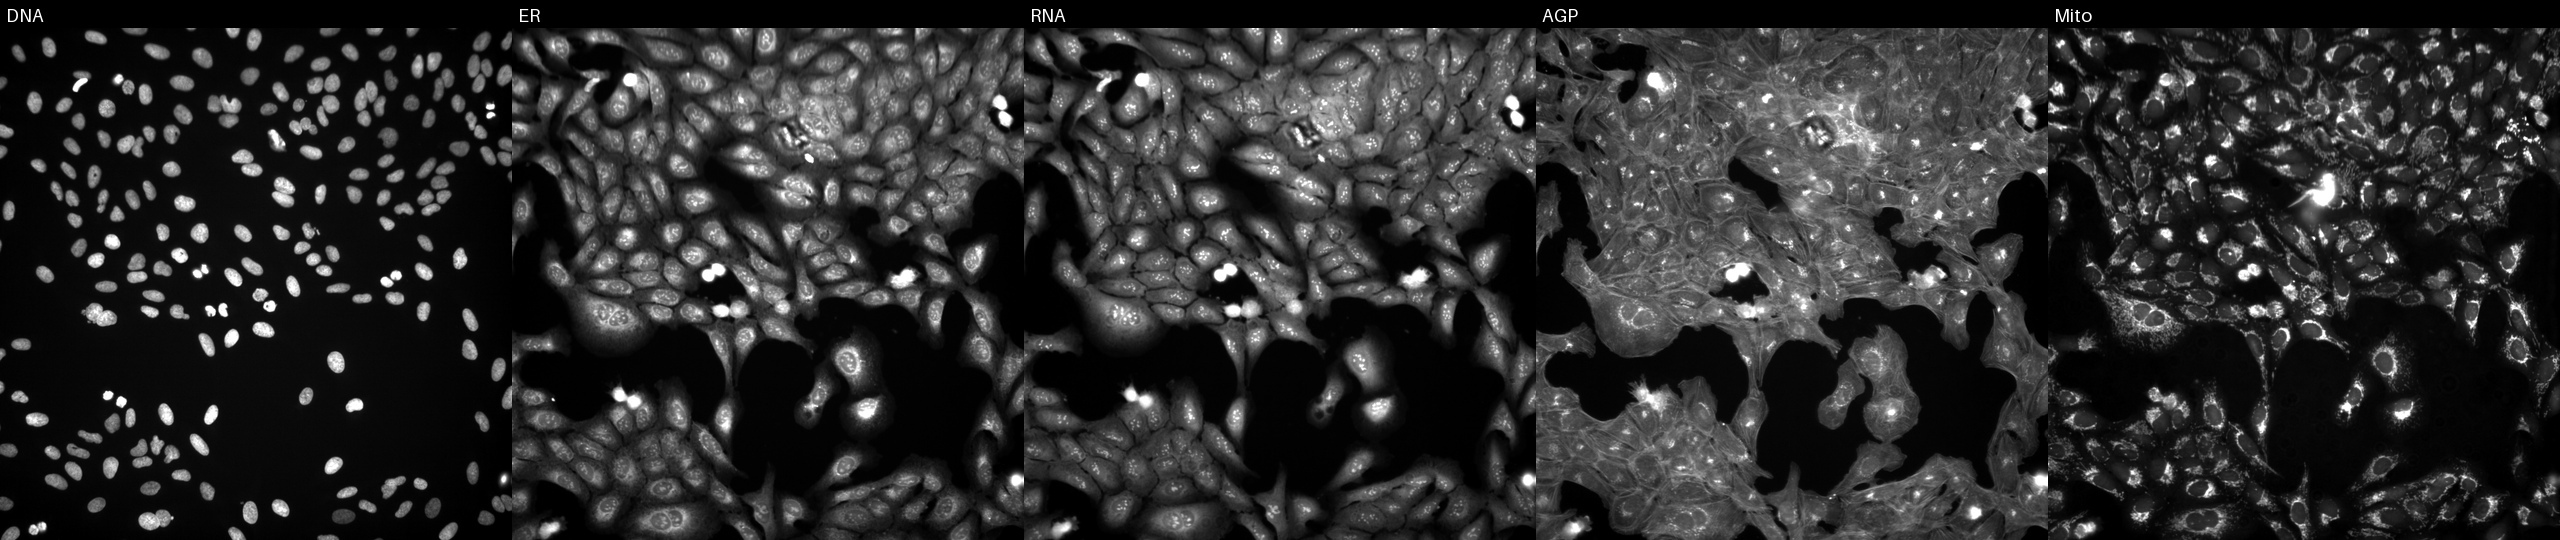
Five-channel Cell Painting image of U2OS cells exposed to a small-molecule compound (InChIKey RNSLRQNDXRSASX-UHFFFAOYSA-N) (JUMP id JCP2022_079562). Panels show, left to right, Hoechst 33342, concanavalin A, SYTO 14, phalloidin and WGA, MitoTracker.